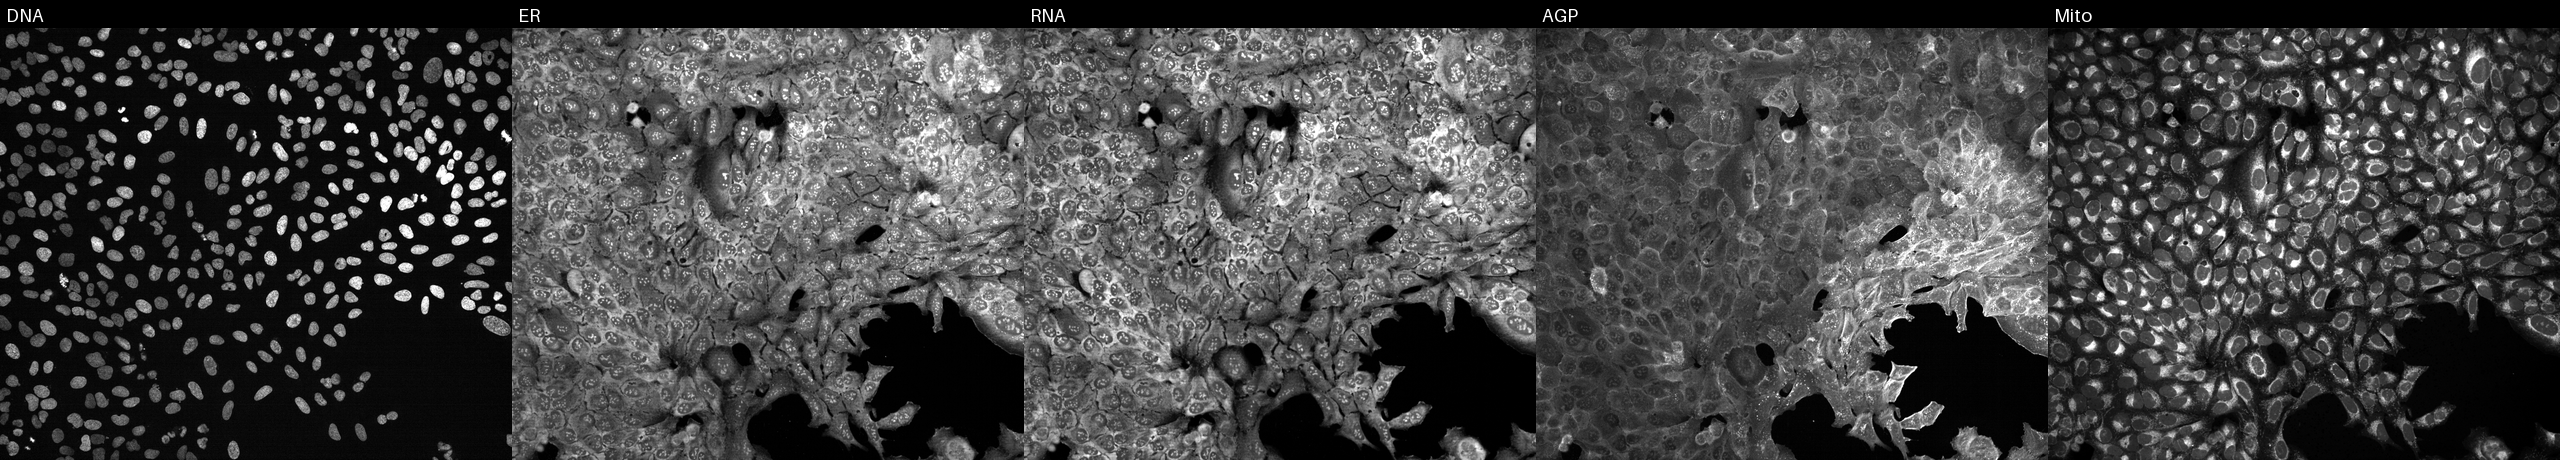
JUMP Cell Painting — CRISPR plate. U2OS cells CRISPR-edited to disrupt FOXN3 (JUMP id JCP2022_802477). Panels show, left to right, DNA, ER, RNA, AGP, and Mito. Source 13, plate CP-CC9-R6-19, well L08.